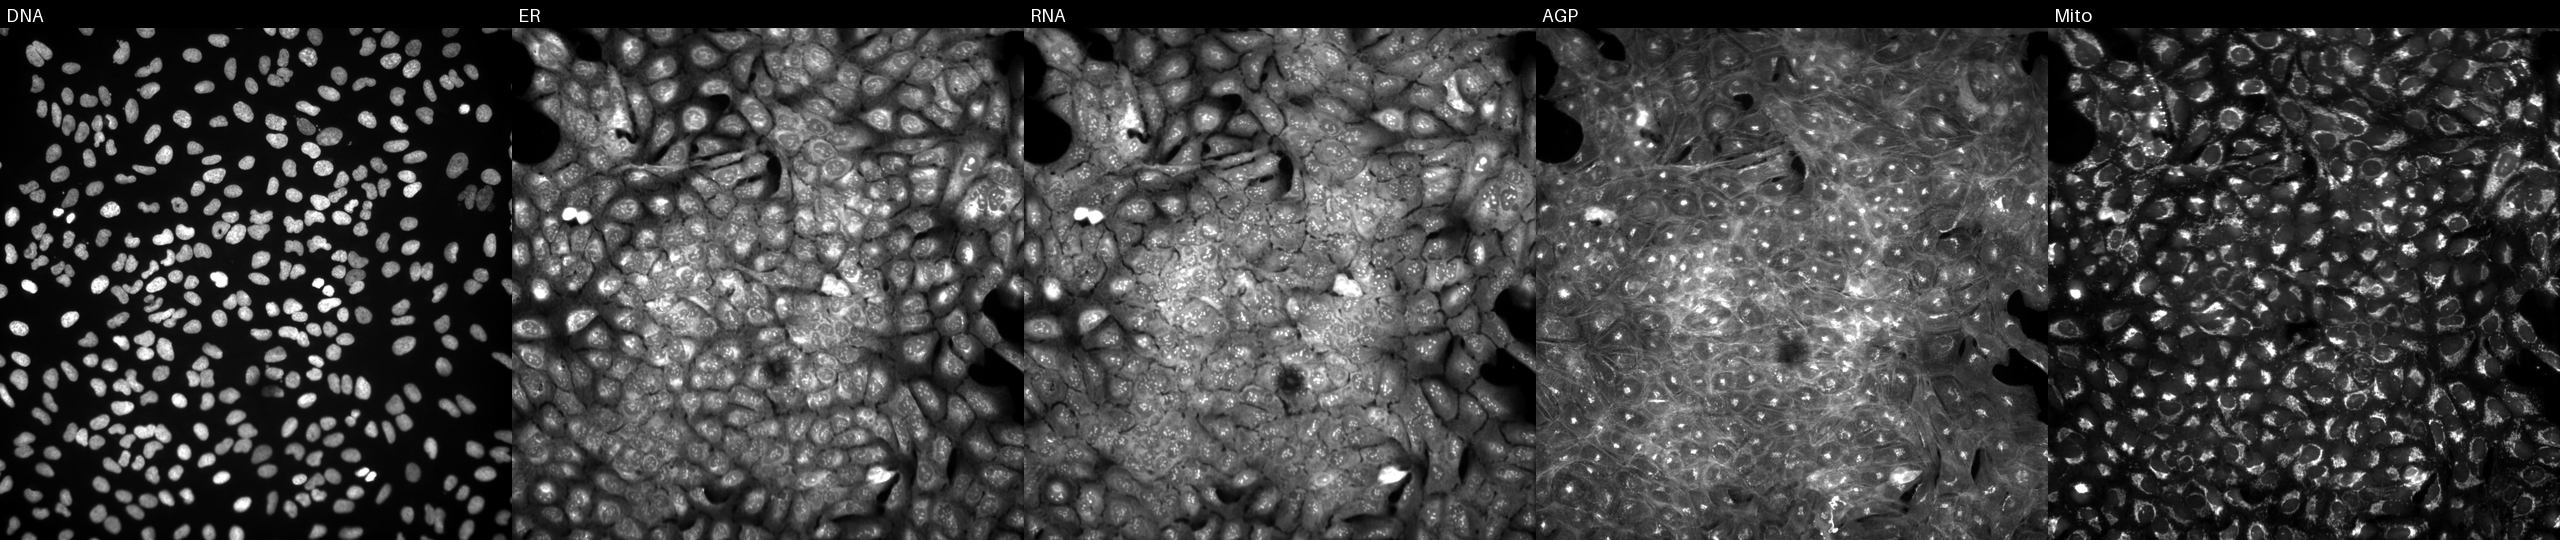
This image strip shows the five Cell Painting channels for a single field of U2OS cells exposed to a small-molecule compound (InChIKey UDWDRPWFRONUER-UHFFFAOYSA-N) [SMILES: CC1CC1C(=O)OCC(=O)NC(=O)NCc1ccco1]. Panels show, left to right, DNA, ER, RNA, AGP, and Mito. Source 3, plate BR5867b3, well P18.